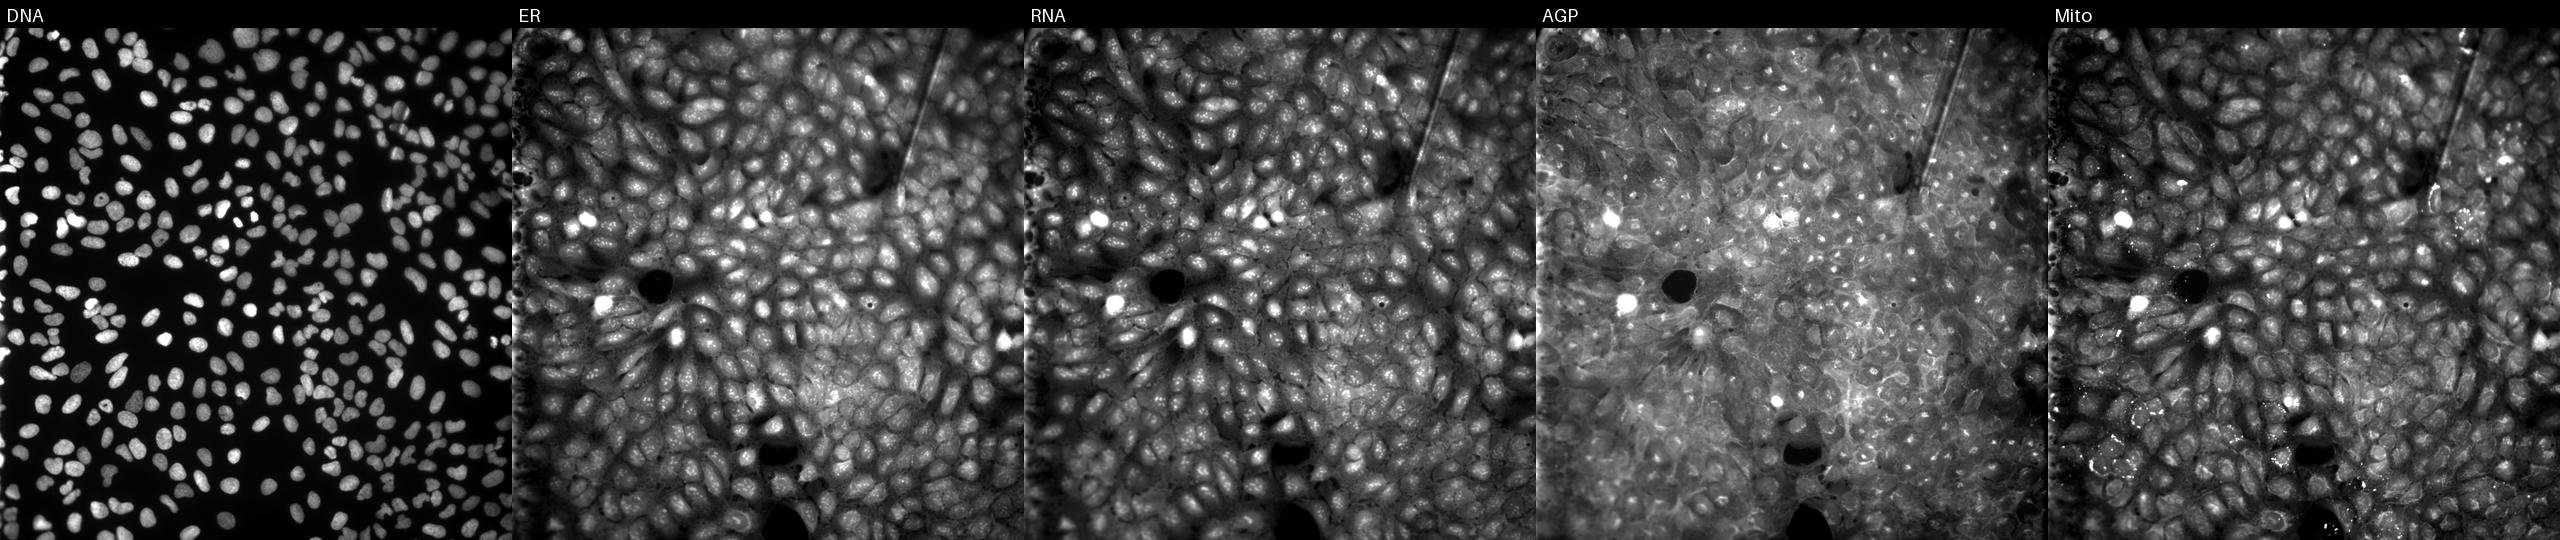
High-content fluorescence microscopy (Cell Painting). Cell line: U2OS. Perturbation: perturbed with a small-molecule compound (InChIKey CVVNLECKZRYEIZ-UHFFFAOYSA-N) [SMILES: Cc1cccc(C)c1NC(=O)CSc1nnnn1-c1ccc(C(=O)O)cc1]. From left to right: Hoechst 33342, concanavalin A, SYTO 14, phalloidin and WGA, MitoTracker. Source 9, plate GR00003381, well Z07.